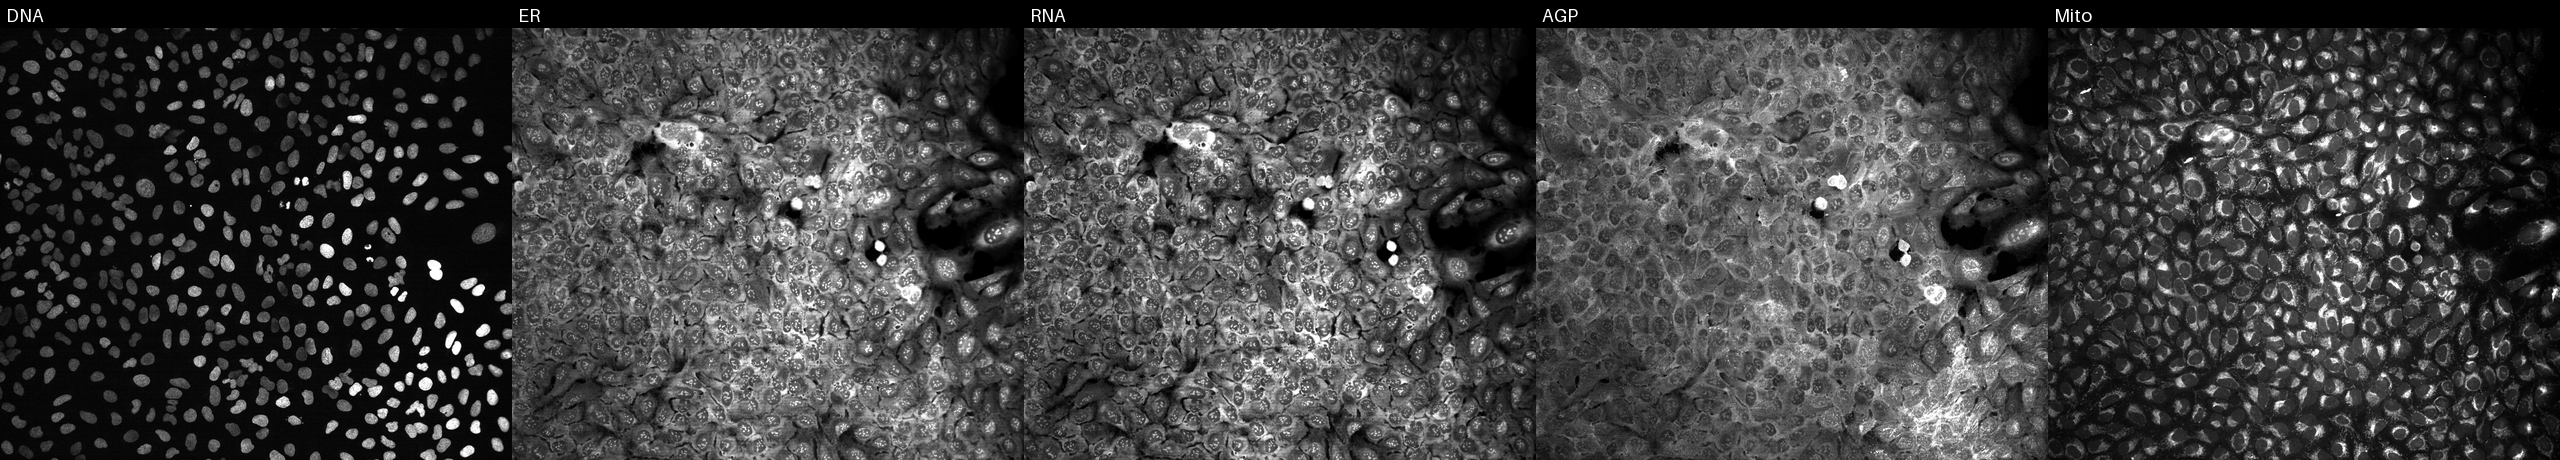
Five-channel Cell Painting image of U2OS cells with a non-targeting CRISPR guide (negative control) (JUMP id JCP2022_800002). The five panels, left to right, show Hoechst 33342, concanavalin A, SYTO 14, phalloidin and WGA, MitoTracker.